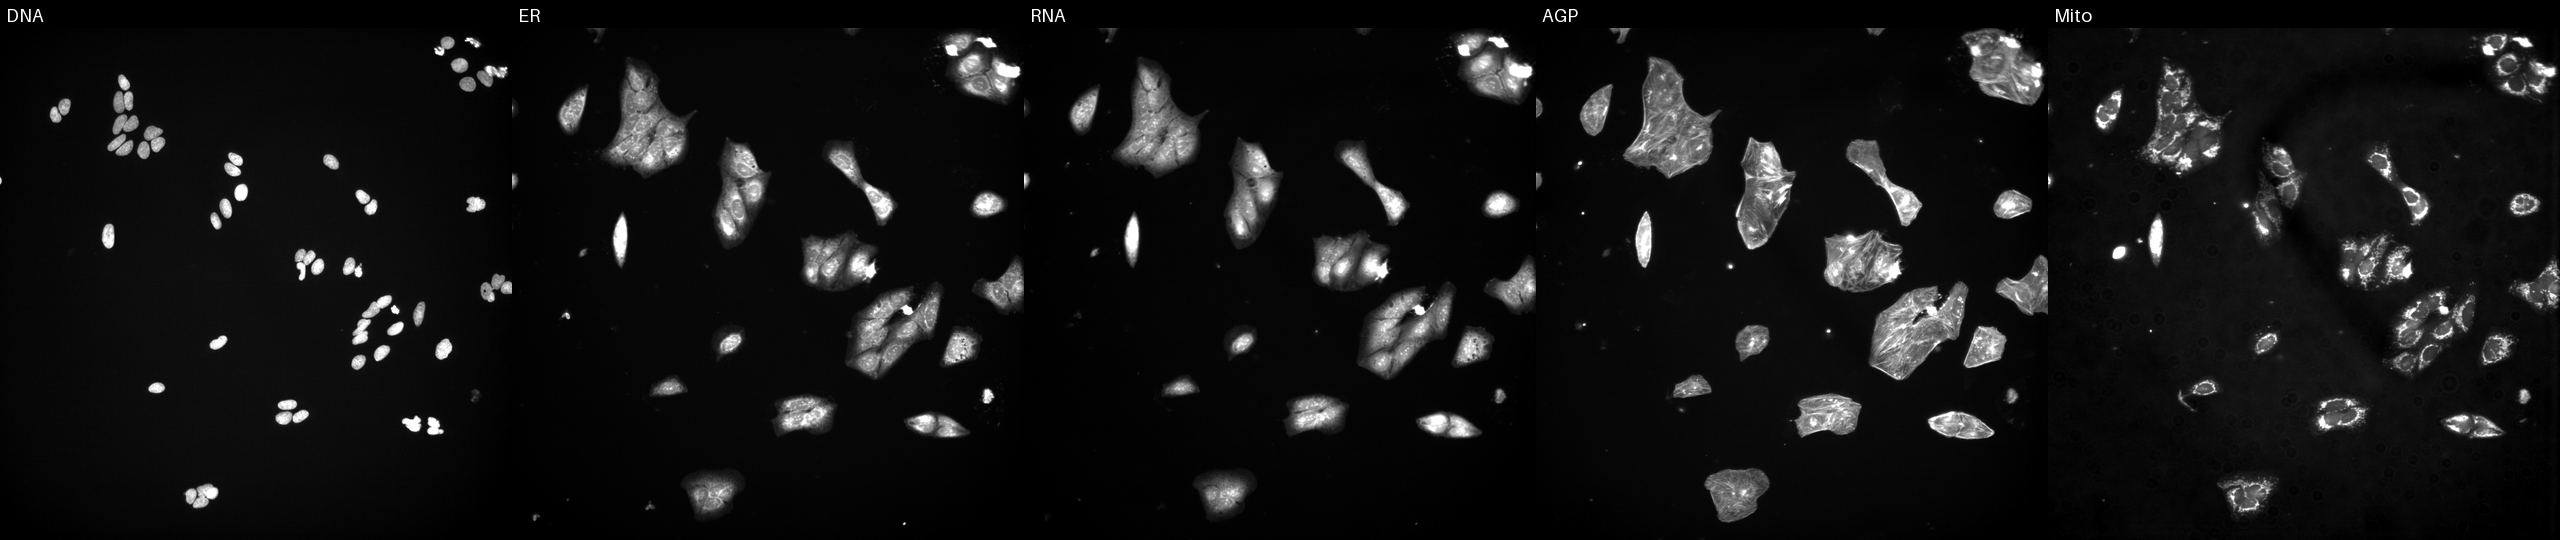
U2OS cells, Cell Painting assay, treated with a small-molecule compound (InChIKey ZWVZORIKUNOTCS-UHFFFAOYSA-N) (JUMP id JCP2022_116188). Panels show, left to right, Hoechst 33342, concanavalin A, SYTO 14, phalloidin and WGA, MitoTracker. Each panel is percentile-stretched 16-bit fluorescence.